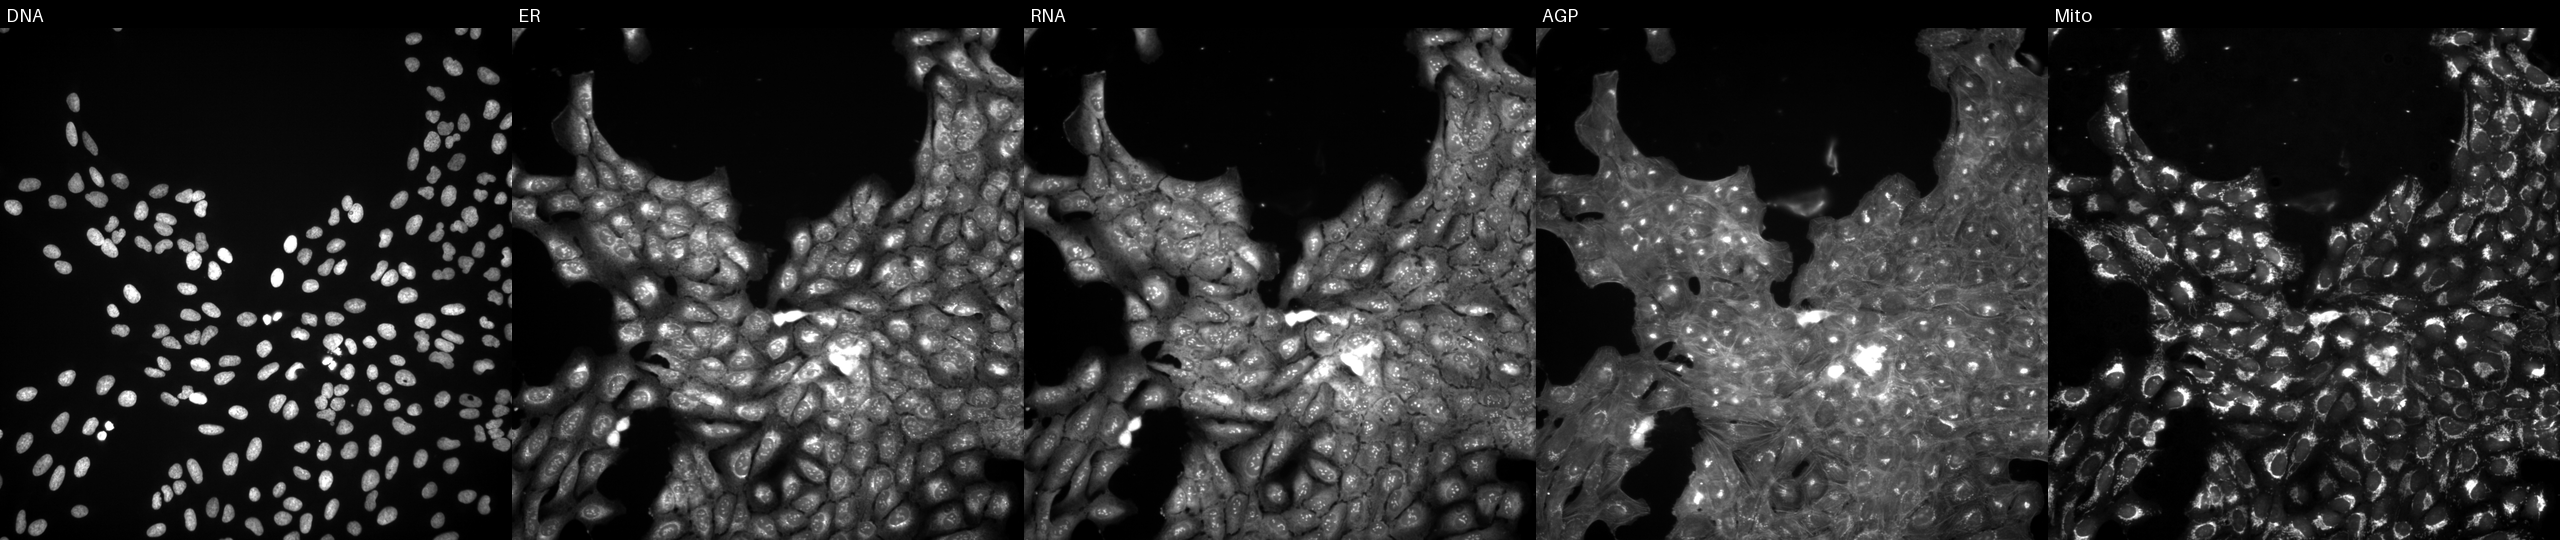
U2OS cells, Cell Painting assay, treated with a small-molecule compound [SMILES: Cc1ccc(C(=O)Nc2ccc(CN3CCN(C)CC3)c(C(F)(F)F)c2)cc1C#Cc1cnc2cccnn12] (JUMP id JCP2022_068713). The five panels, left to right, show DNA, ER, RNA, AGP, and Mito. Each panel is percentile-stretched 16-bit fluorescence.